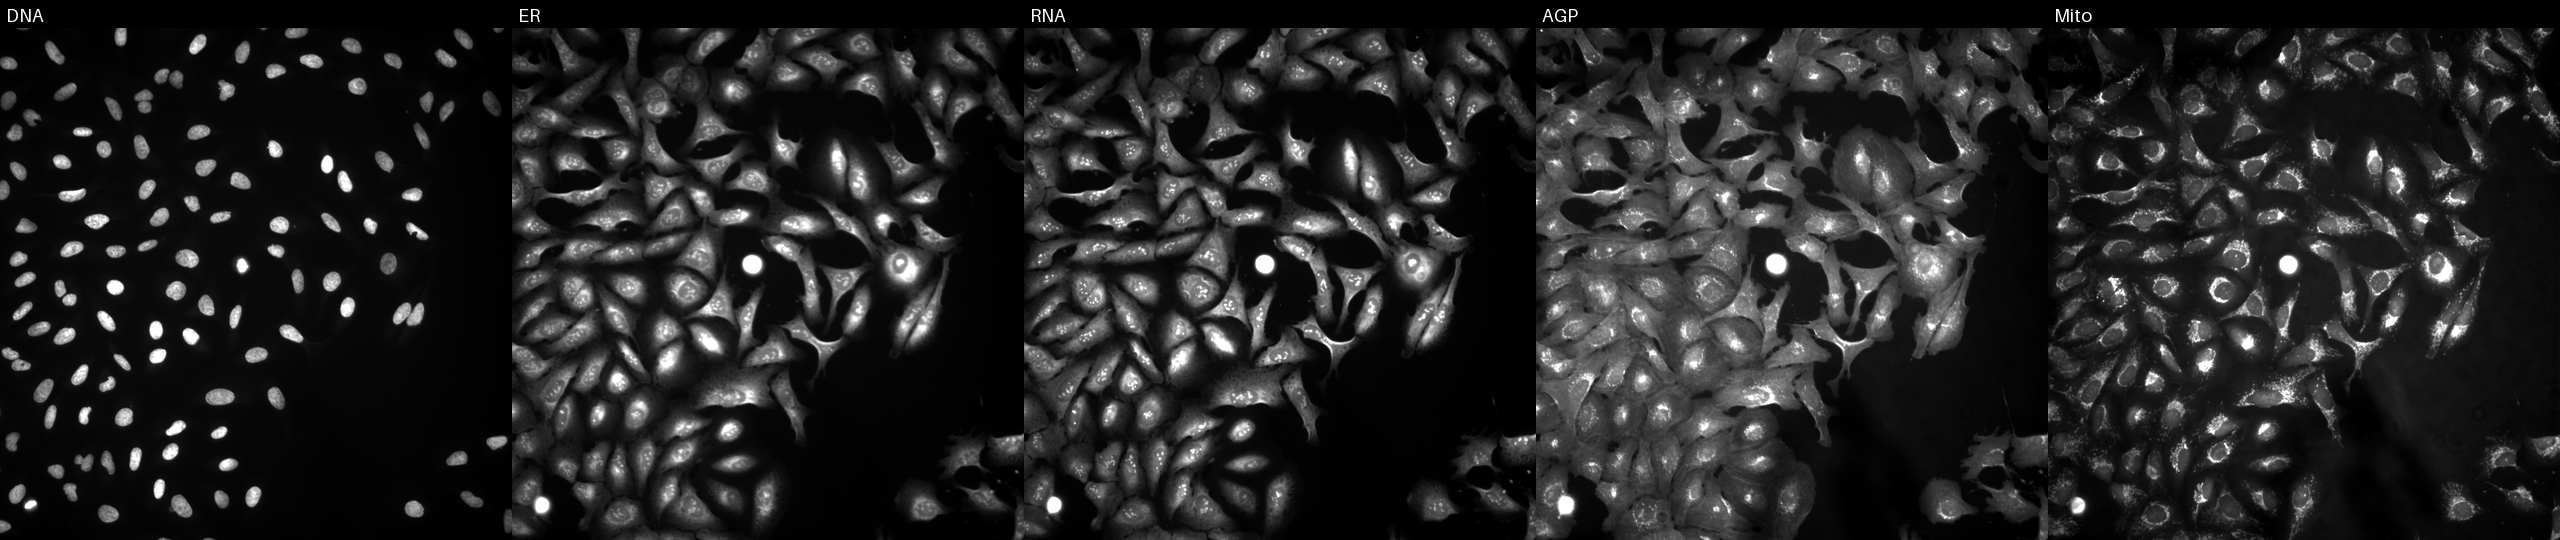
Five-channel Cell Painting image of U2OS cells transduced with an ORF construct for NAT10 (JUMP id JCP2022_903333). Panels show, left to right, DNA (nuclei); ER (endoplasmic reticulum); RNA (nucleoli and cytoplasmic RNA); AGP (actin cytoskeleton, Golgi, and plasma membrane); Mito (mitochondria).